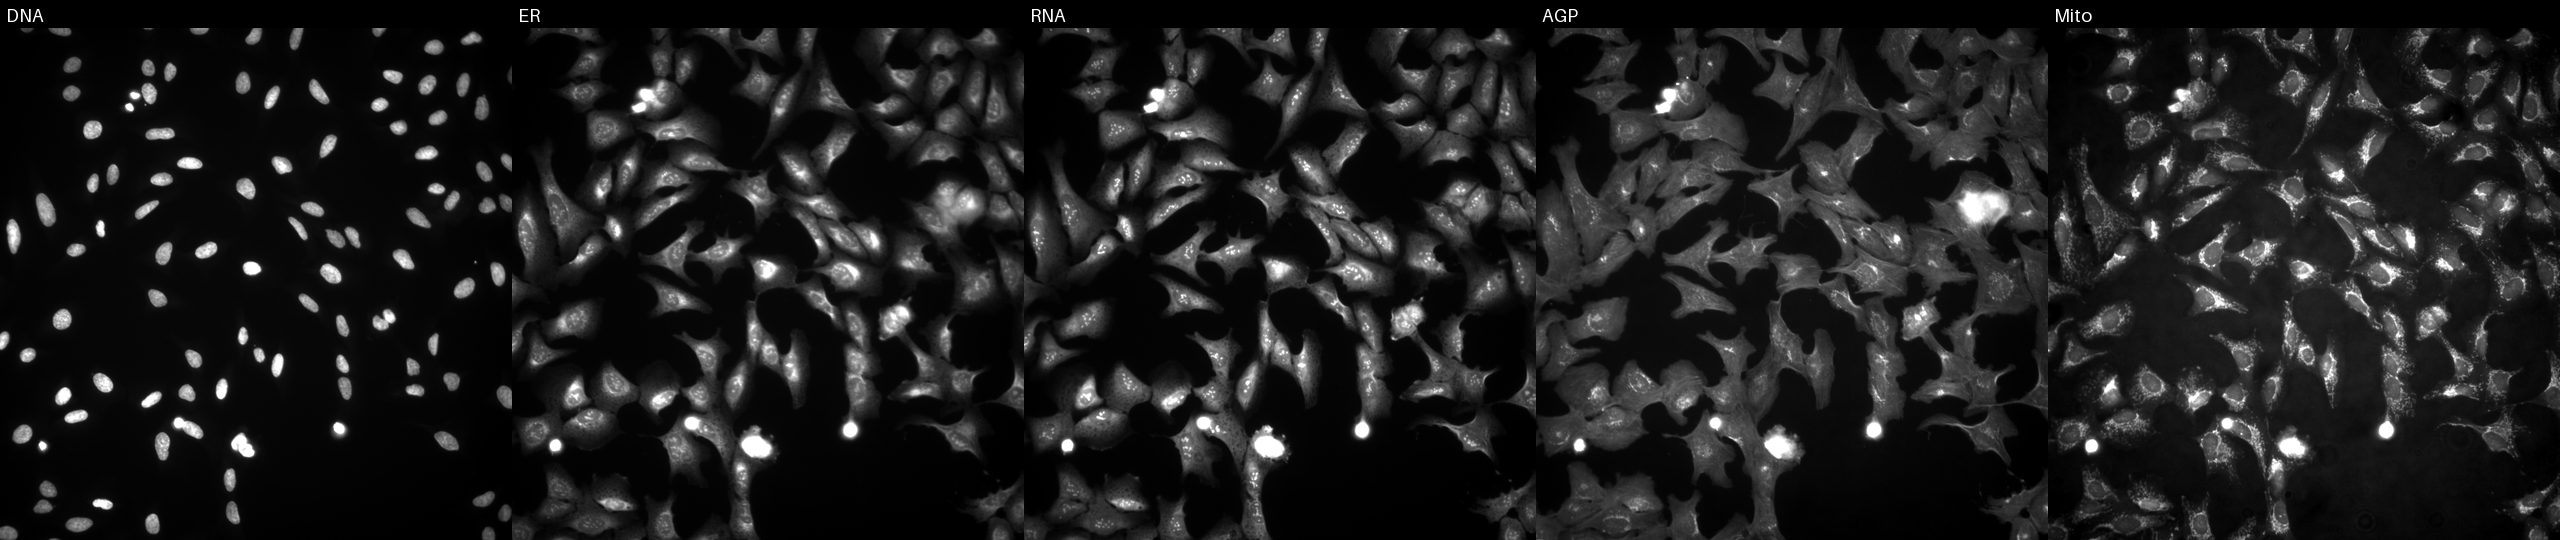
The five panels, left to right, show DNA, ER, RNA, AGP, and Mito. U2OS osteosarcoma cells overexpressing CLEC12A via ORF transduction. Cell Painting assay, JUMP-CP dataset. Source 4, plate BR00123509, well K19.